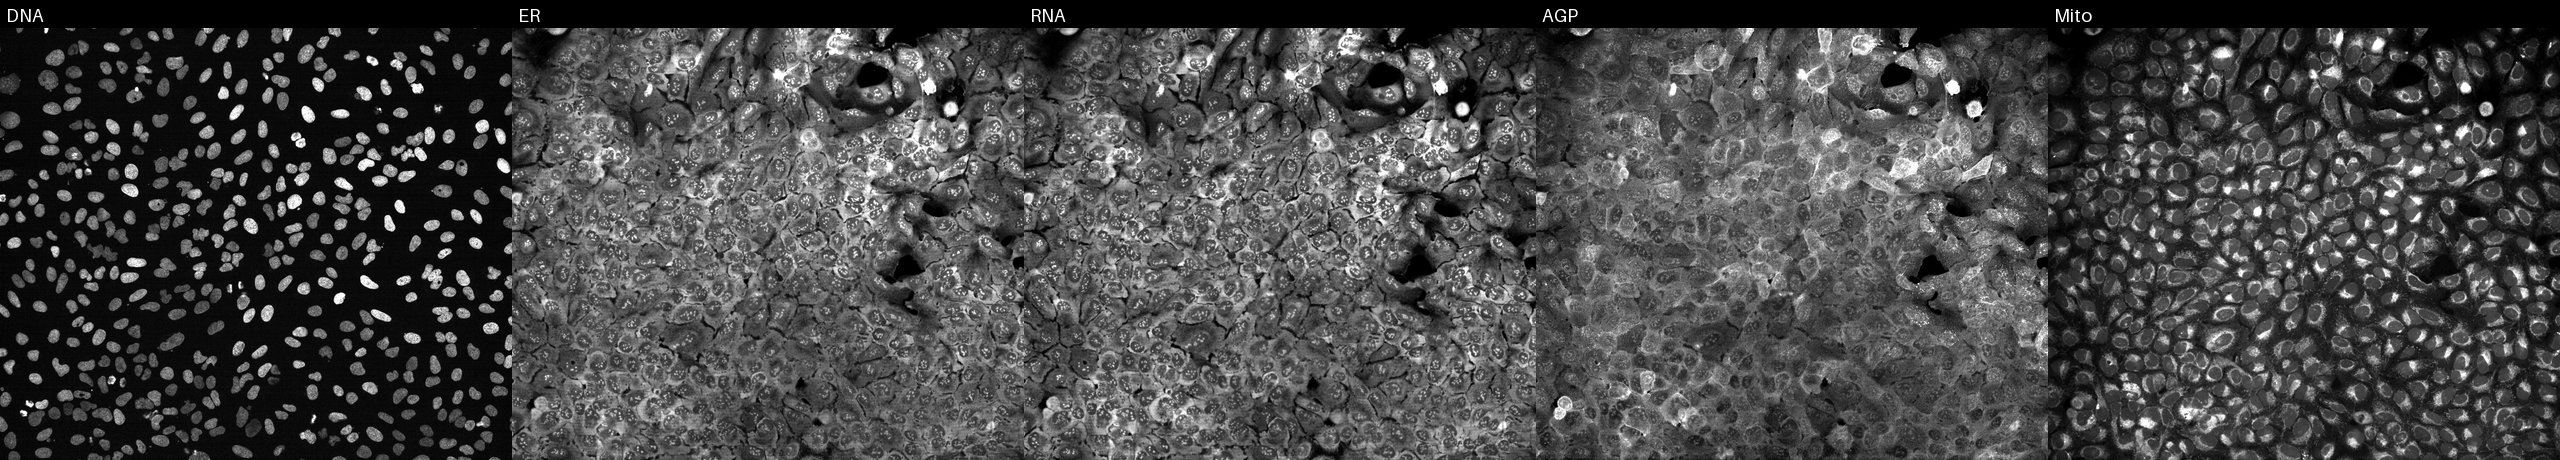
The five panels, left to right, show Hoechst 33342, concanavalin A, SYTO 14, phalloidin and WGA, MitoTracker. U2OS osteosarcoma cells with RHOB knocked out by CRISPR. Cell Painting assay, JUMP-CP dataset. Source 13, plate CP-CC9-R2-02, well L07.